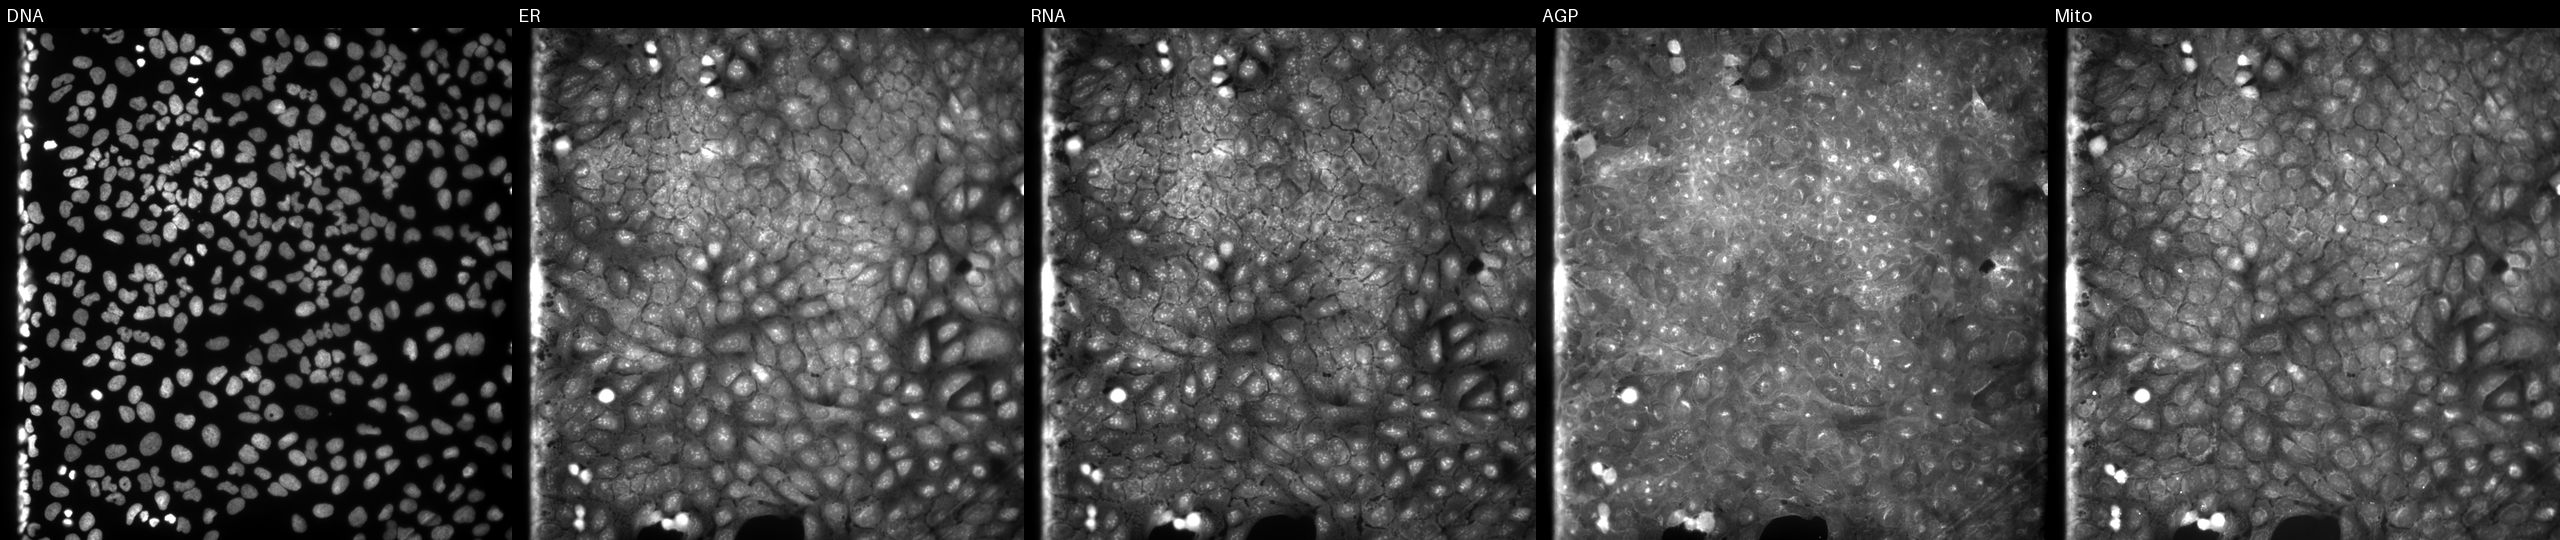
JUMP Cell Painting — COMPOUND plate. U2OS cells perturbed with a small-molecule compound (InChIKey SDOLIJFTCFQHDR-UHFFFAOYSA-N). From left to right: Hoechst 33342, concanavalin A, SYTO 14, phalloidin and WGA, MitoTracker. Source 9, plate GR00003381, well H08.